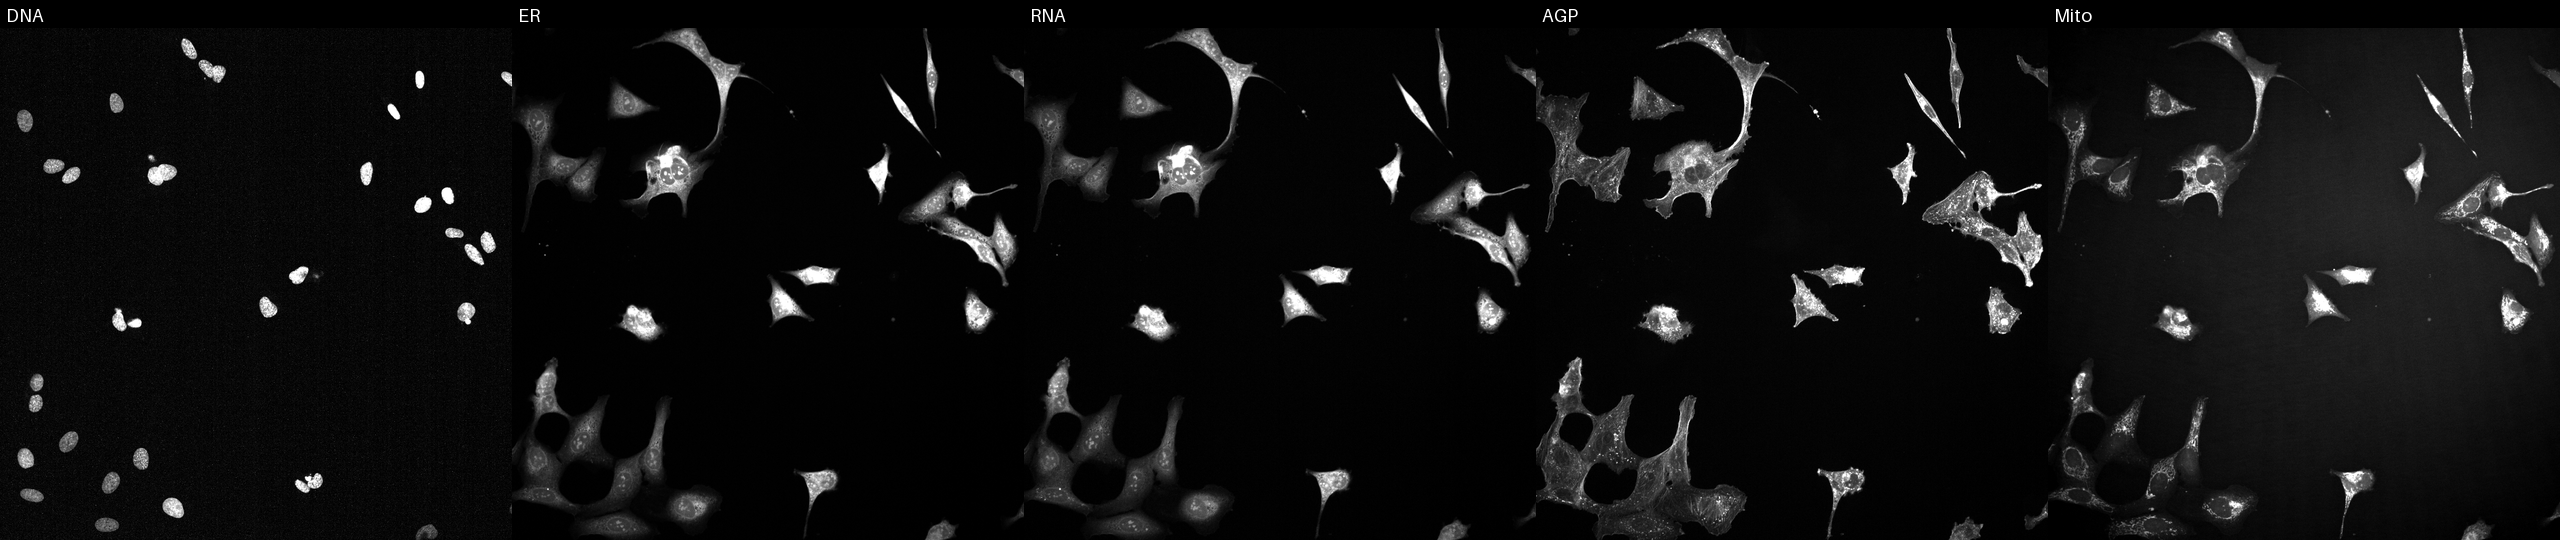
High-content fluorescence microscopy (Cell Painting). Cell line: U2OS. Perturbation: exposed to a small-molecule compound [SMILES: CCC1C(=O)N(C)c2c[nH]c(=Nc3ccc(C(=O)NC4CCN(C)CC4)cc3OC)nc2N1C1CCCC1] (JUMP id JCP2022_105442). The five panels, left to right, show DNA (nuclei); ER (endoplasmic reticulum); RNA (nucleoli and cytoplasmic RNA); AGP (actin cytoskeleton, Golgi, and plasma membrane); Mito (mitochondria).